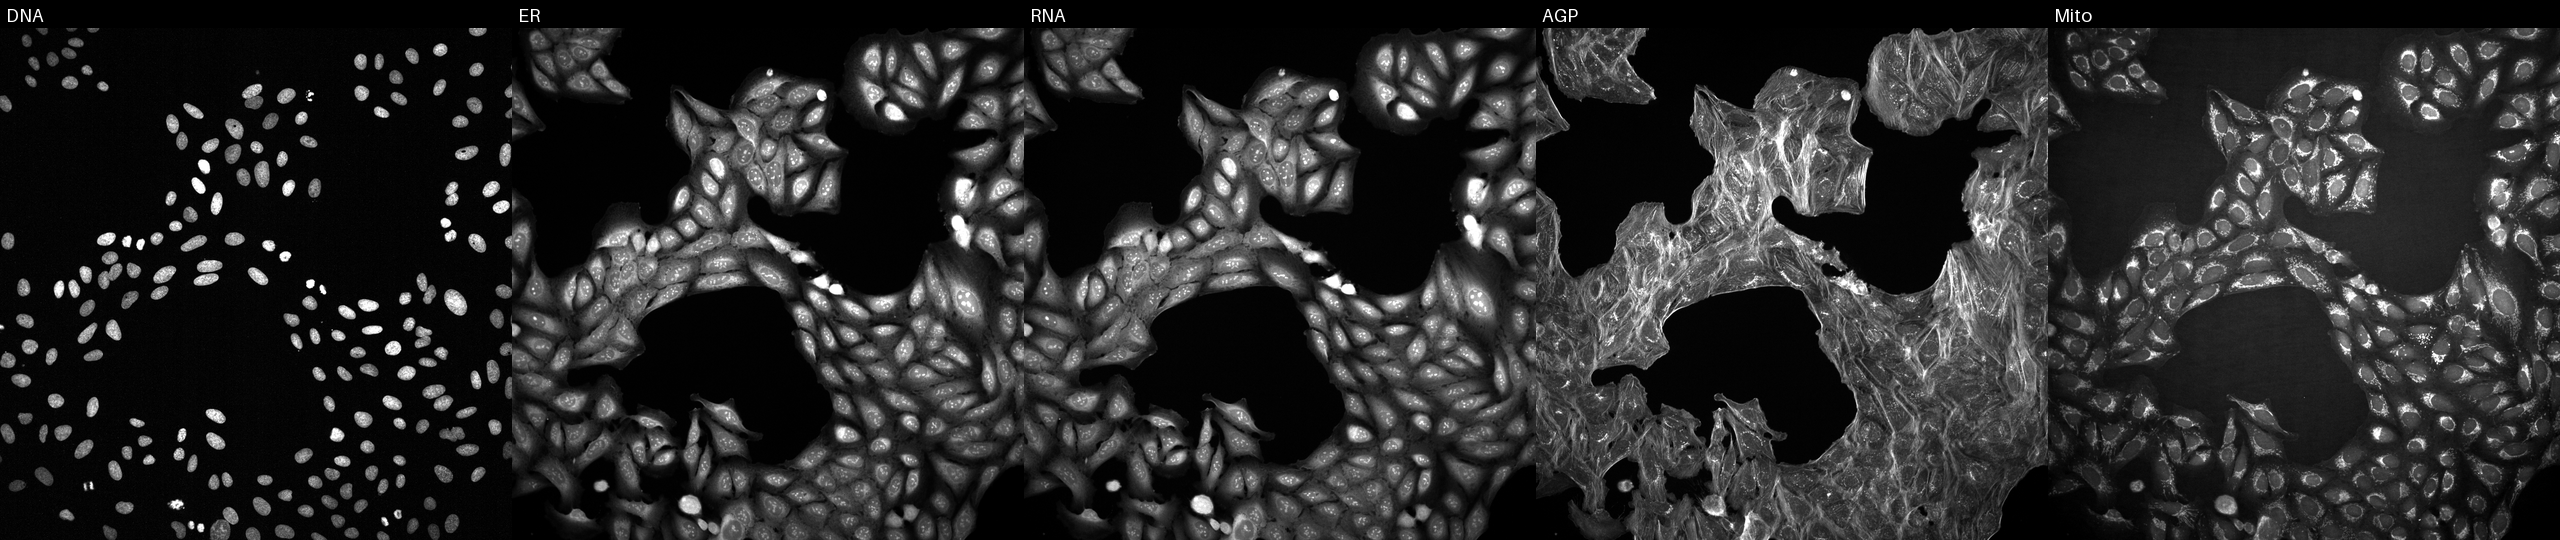
JUMP Cell Painting — COMPOUND plate. U2OS cells exposed to a small-molecule compound (InChIKey MADZGXCBHULZOP-UHFFFAOYSA-N). From left to right: Hoechst 33342, concanavalin A, SYTO 14, phalloidin and WGA, MitoTracker.